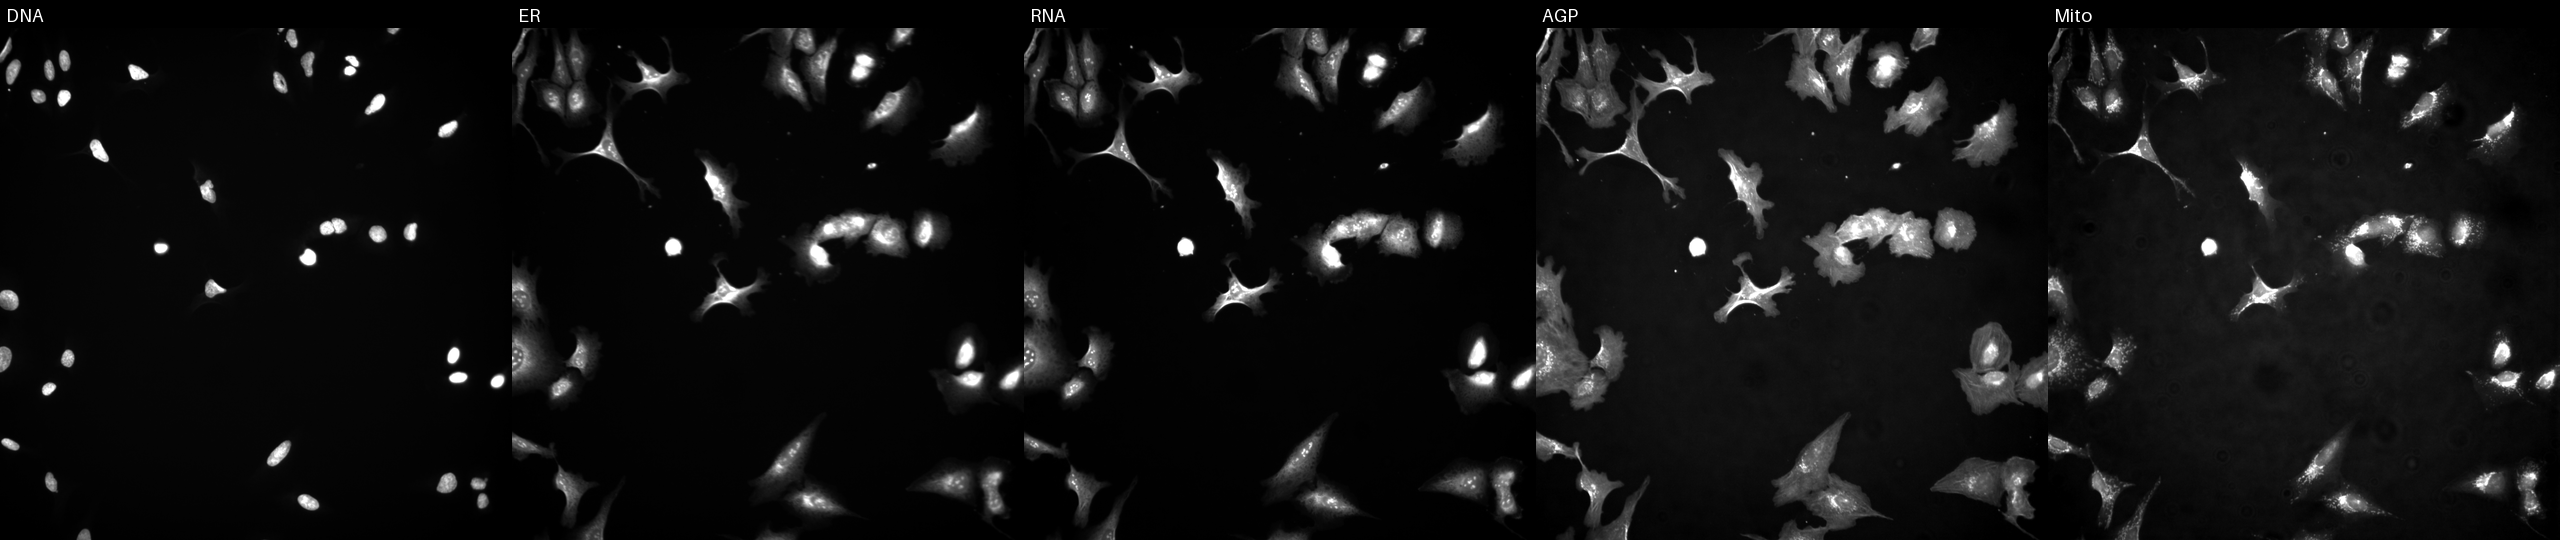
U2OS cells, Cell Painting assay, transduced with an ORF construct for FASTKD1 (JUMP id JCP2022_914161). Panels show, left to right, Hoechst 33342, concanavalin A, SYTO 14, phalloidin and WGA, MitoTracker. Each panel is percentile-stretched 16-bit fluorescence. Source 4, plate BR00123945, well G19.